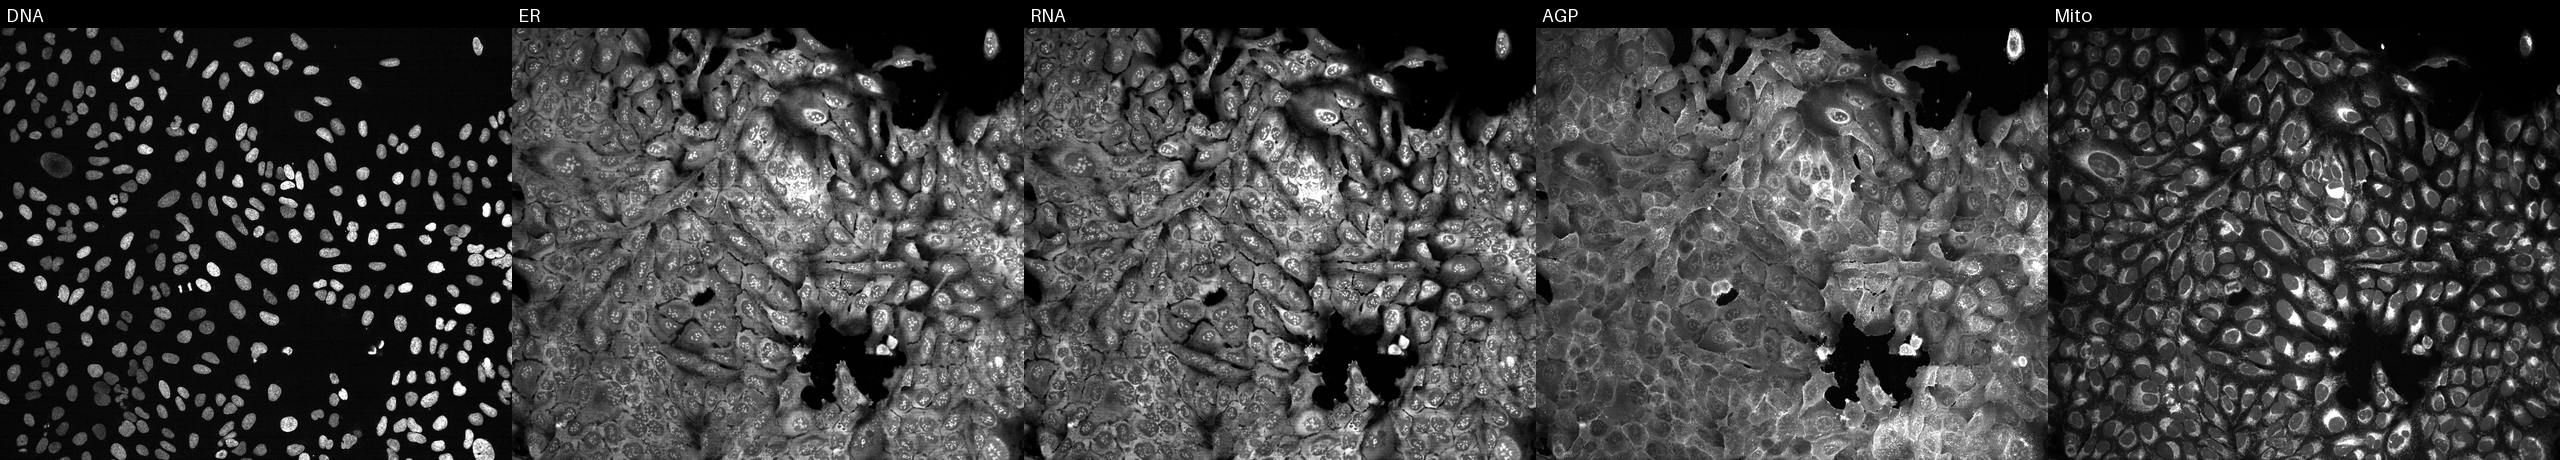
JUMP Cell Painting — CRISPR plate. U2OS cells with CAPN10 knocked out by CRISPR. Panels show, left to right, DNA, ER, RNA, AGP, and Mito. Source 13, plate CP-CC9-R6-19, well C04.